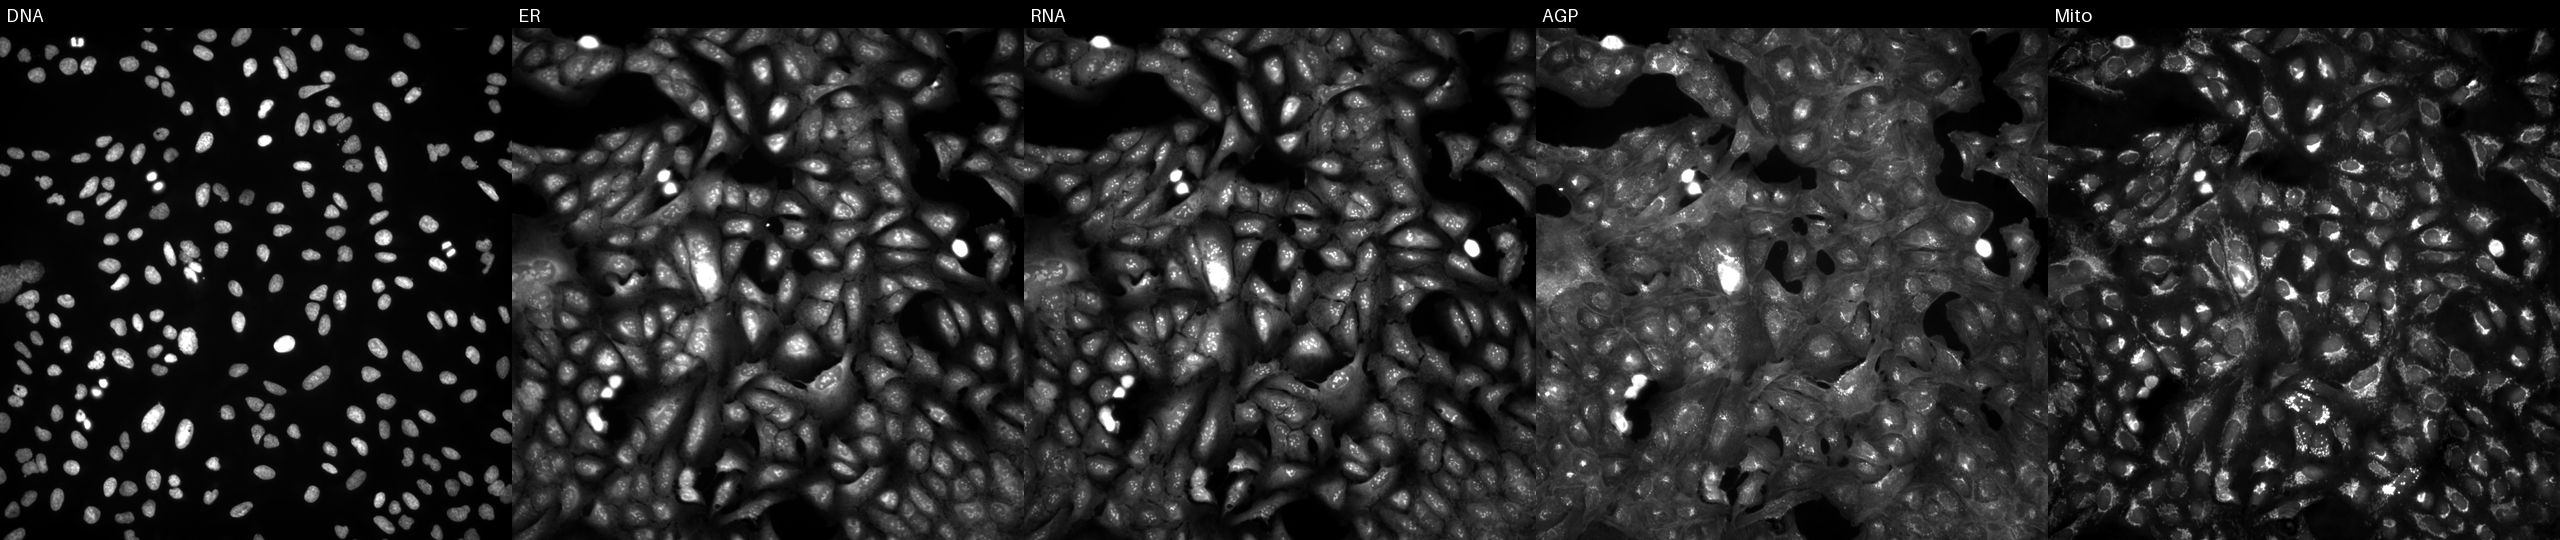
The five panels, left to right, show DNA, ER, RNA, AGP, and Mito. U2OS osteosarcoma cells in an empty control well (no perturbation) (JUMP id JCP2022_999999). Cell Painting assay, JUMP-CP dataset. Source 4, plate BR00123946, well G07.